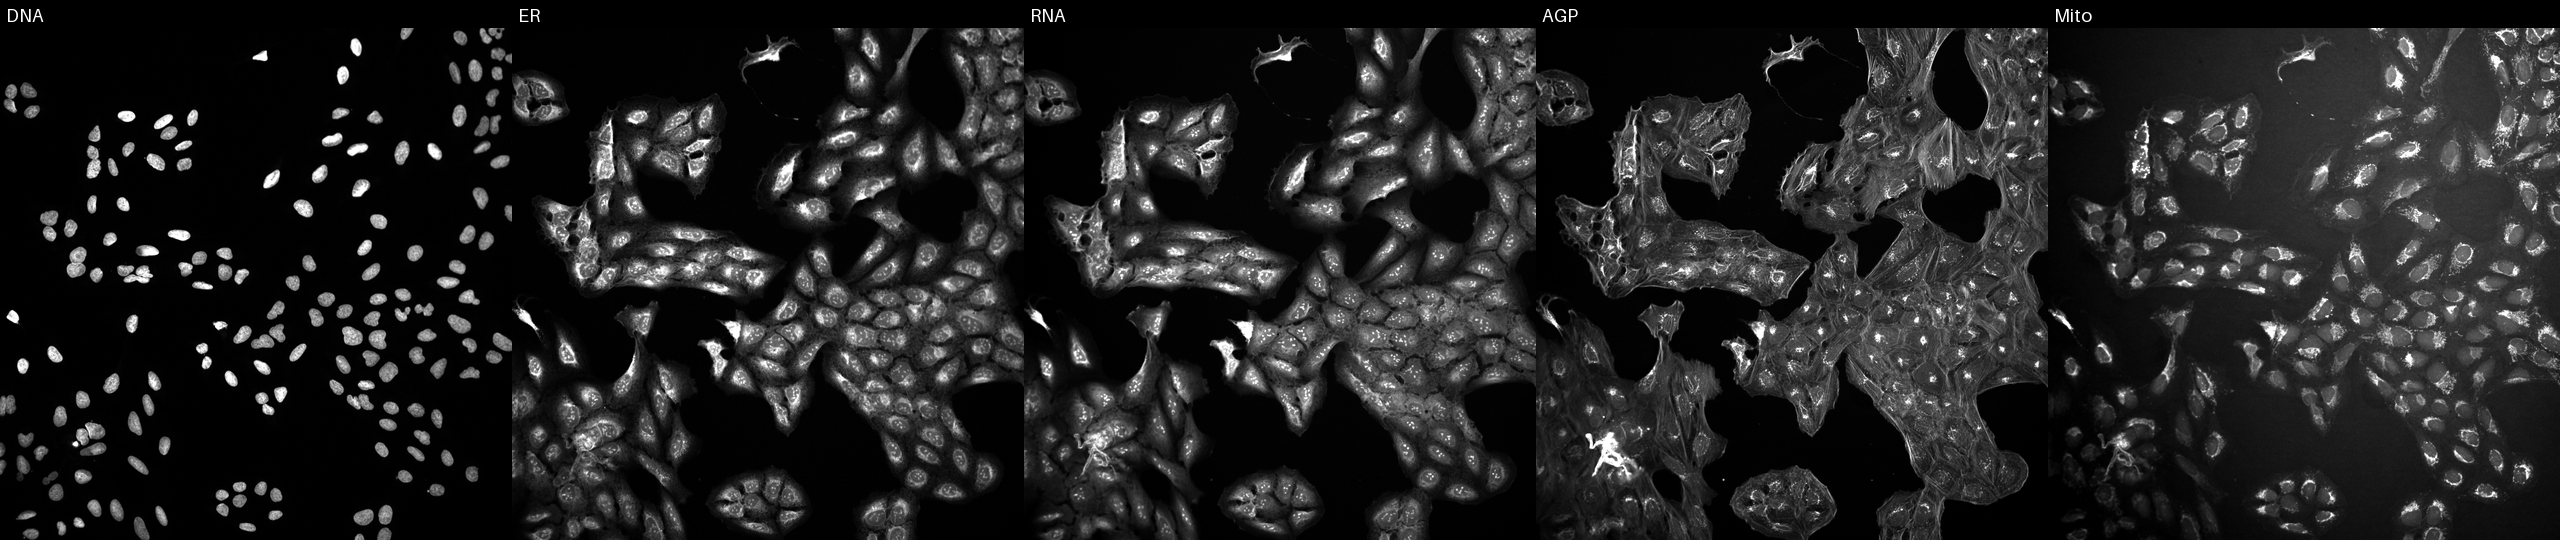
This image strip shows the five Cell Painting channels for a single field of U2OS cells in an empty control well (no perturbation) (JUMP id JCP2022_999999). The five panels, left to right, show Hoechst 33342, concanavalin A, SYTO 14, phalloidin and WGA, MitoTracker. Source 10, plate Dest210531-152324, well F20.